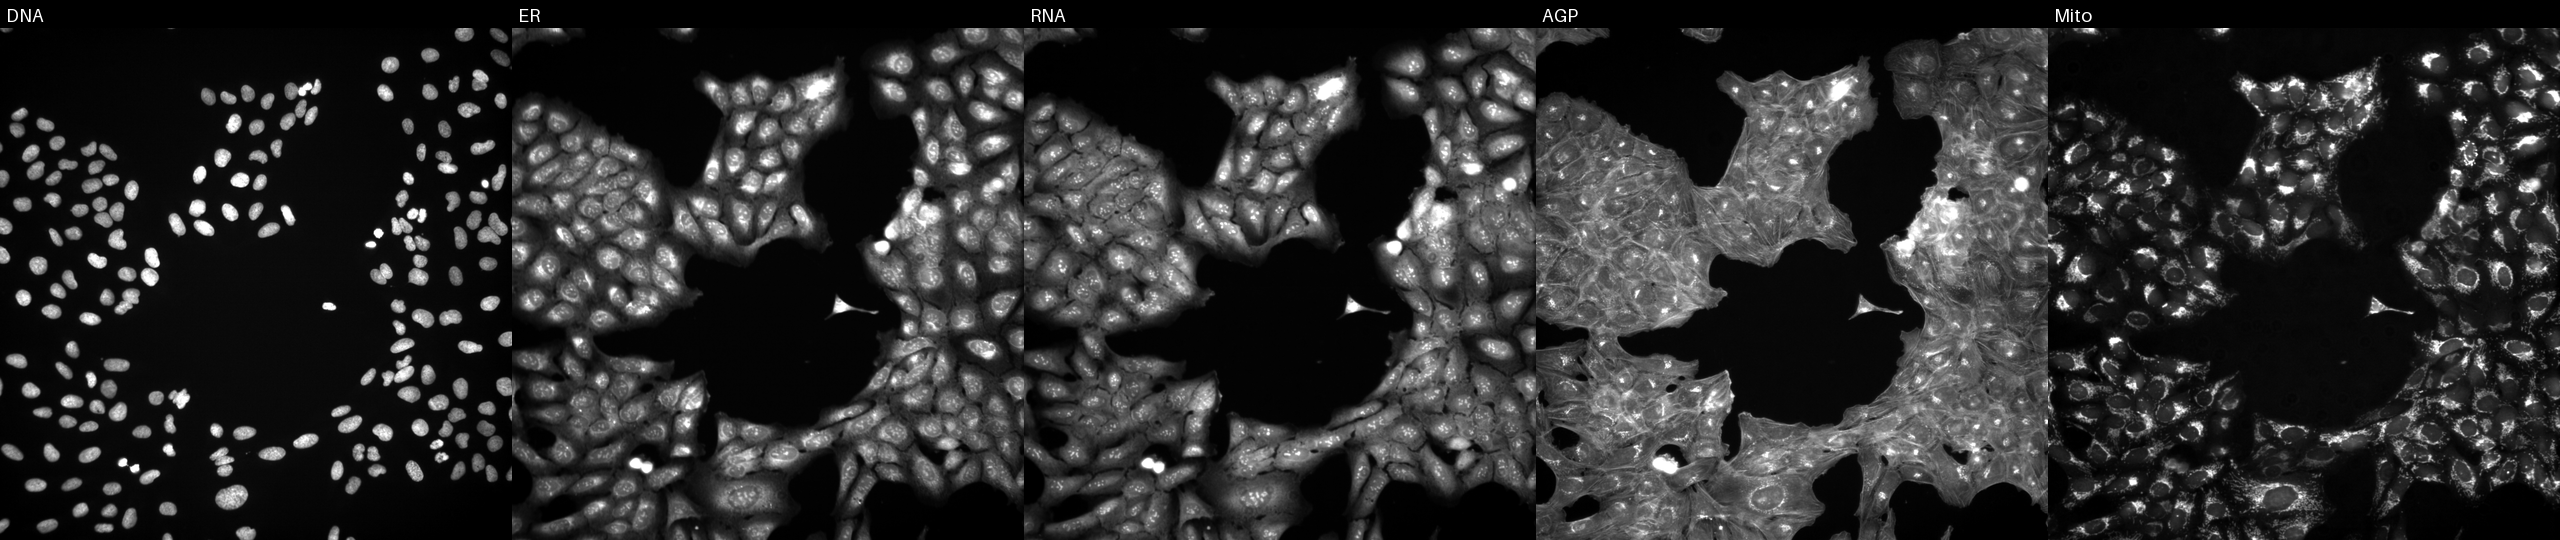
Five-channel Cell Painting image of U2OS cells exposed to DMSO alone as a negative control. Panels show, left to right, DNA (nuclei); ER (endoplasmic reticulum); RNA (nucleoli and cytoplasmic RNA); AGP (actin cytoskeleton, Golgi, and plasma membrane); Mito (mitochondria). Source 3, plate JCPQC051, well D22.